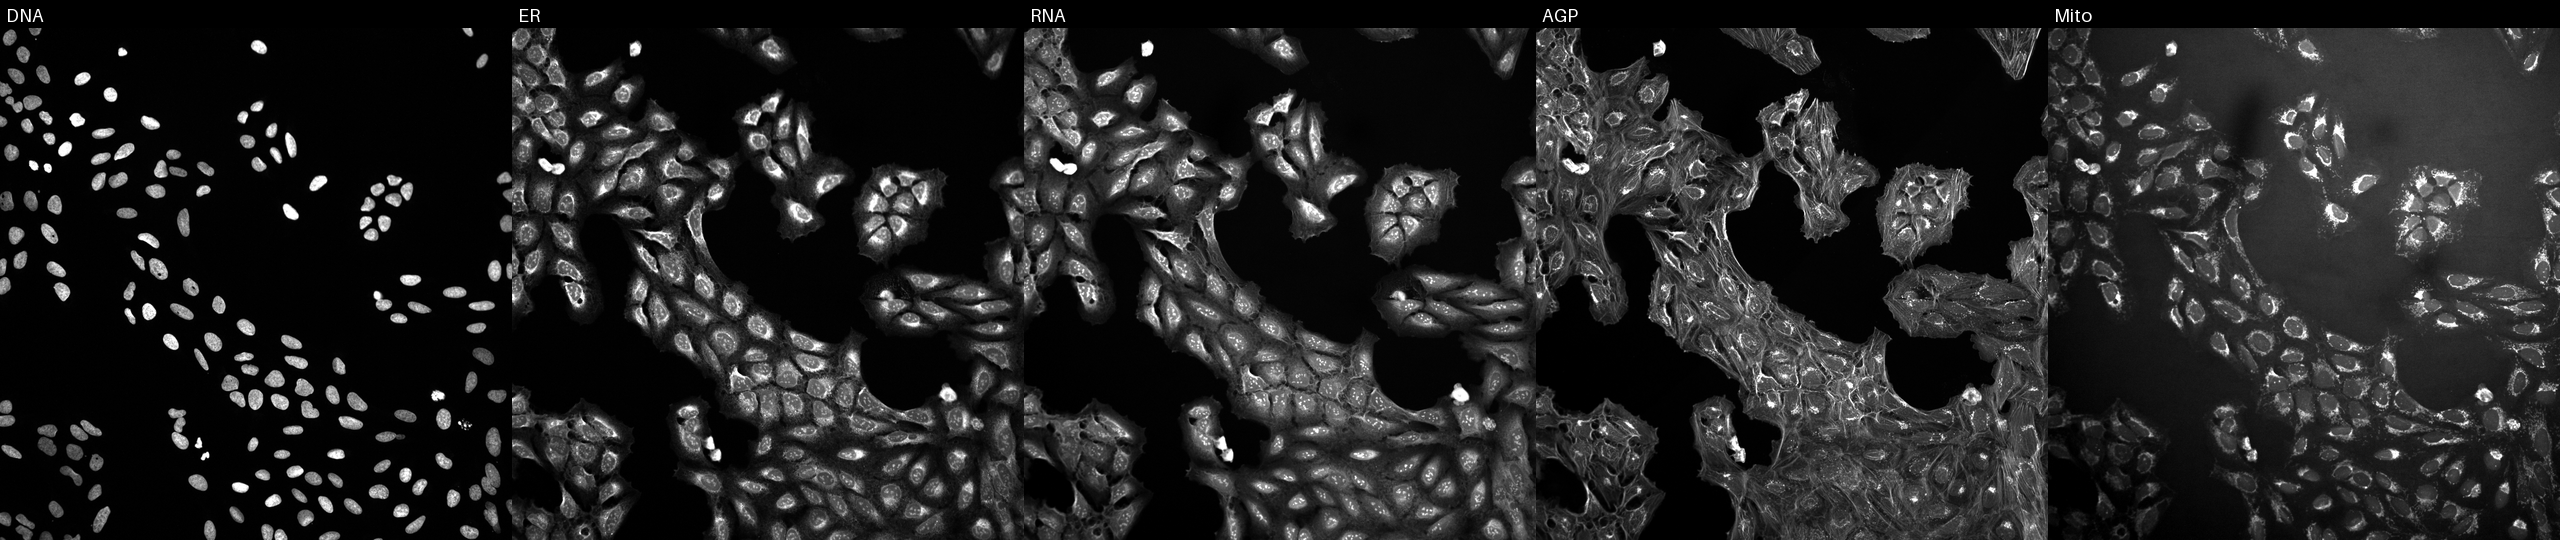
Five-channel Cell Painting image of U2OS cells treated with quinidine (positive-control compound). The five panels, left to right, show DNA (nuclei); ER (endoplasmic reticulum); RNA (nucleoli and cytoplasmic RNA); AGP (actin cytoskeleton, Golgi, and plasma membrane); Mito (mitochondria). Source 10, plate Dest210531-152324, well G01.